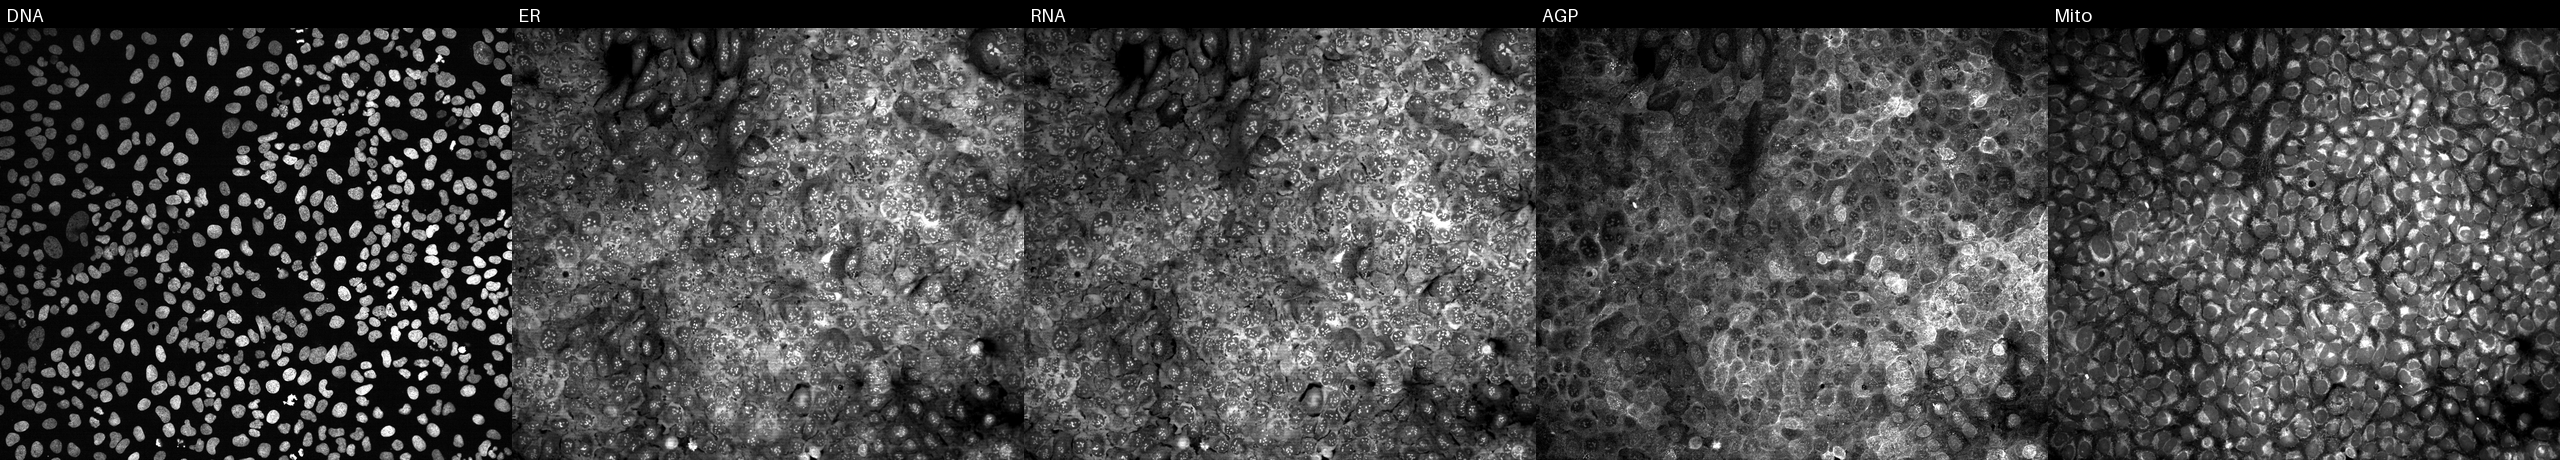
JUMP Cell Painting — CRISPR plate. U2OS cells exposed to the positive-control compound quinidine (JUMP id JCP2022_050797). From left to right: Hoechst 33342, concanavalin A, SYTO 14, phalloidin and WGA, MitoTracker.